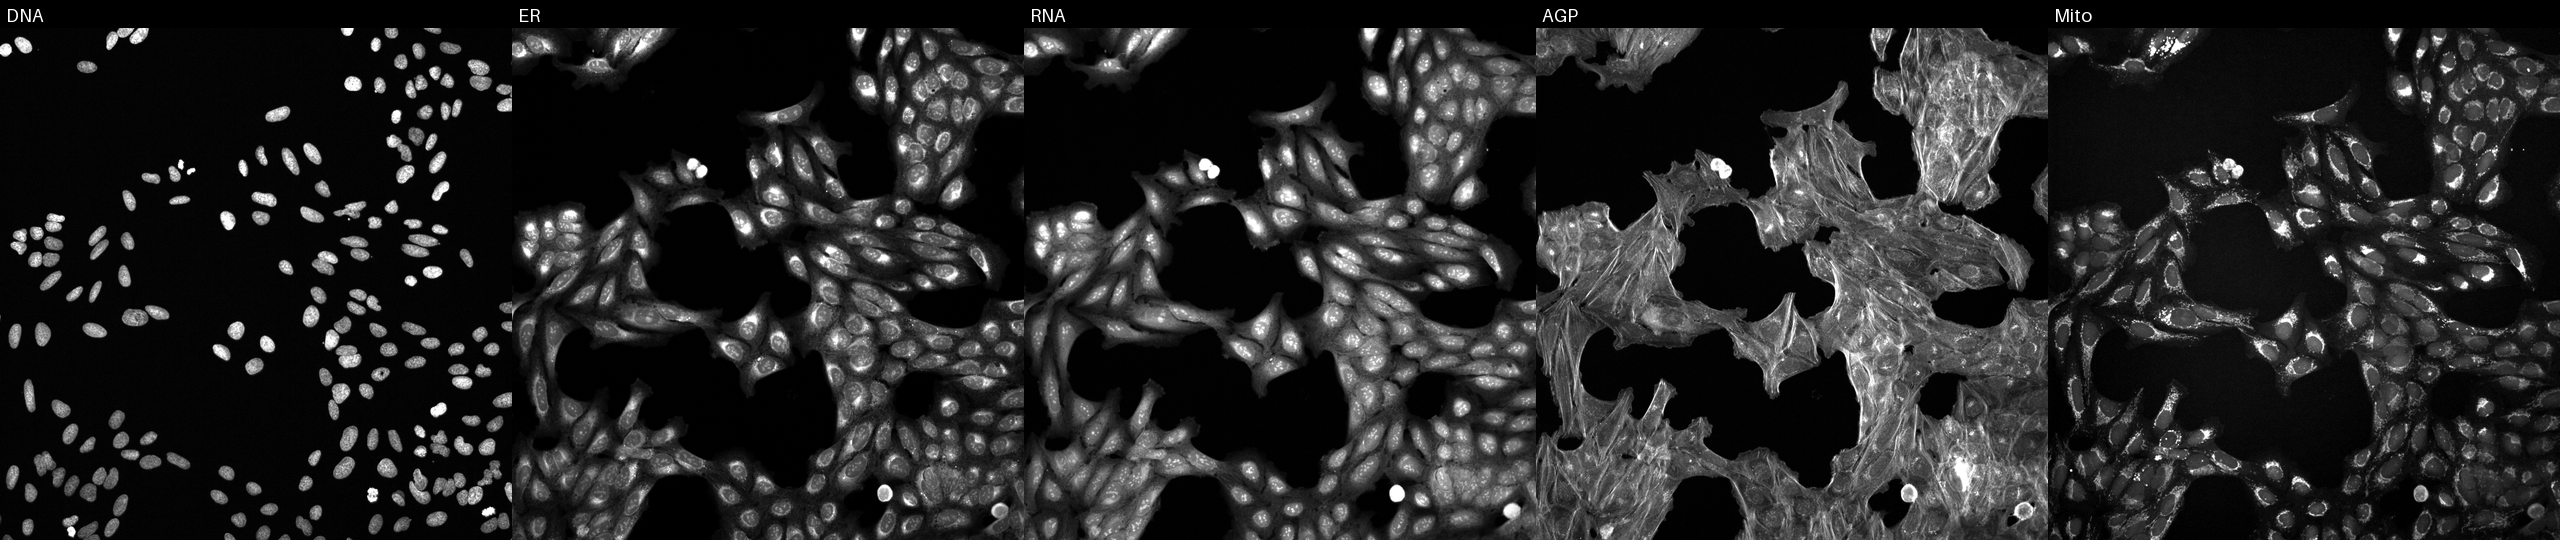
This image strip shows the five Cell Painting channels for a single field of U2OS cells treated with a small-molecule compound (JUMP id JCP2022_087896). Channels (left→right): Hoechst 33342, concanavalin A, SYTO 14, phalloidin and WGA, MitoTracker. Source 6, plate 110000293082, well C12.